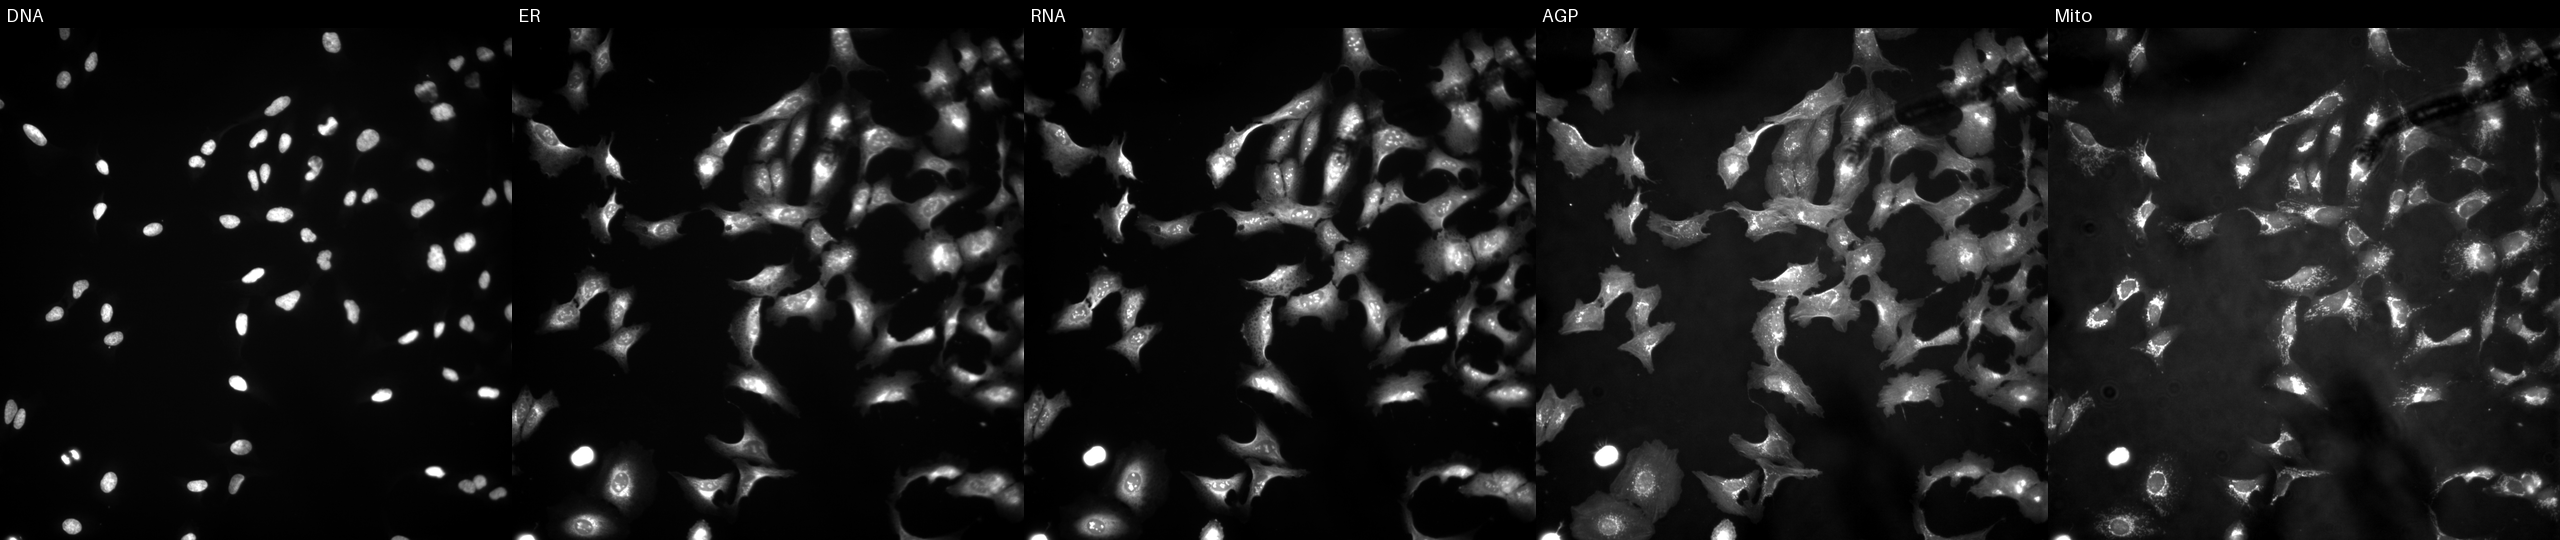
JUMP Cell Painting — ORF plate. U2OS cells transduced with an ORF construct for NDRG4. Channels (left→right): DNA, ER, RNA, AGP, and Mito.